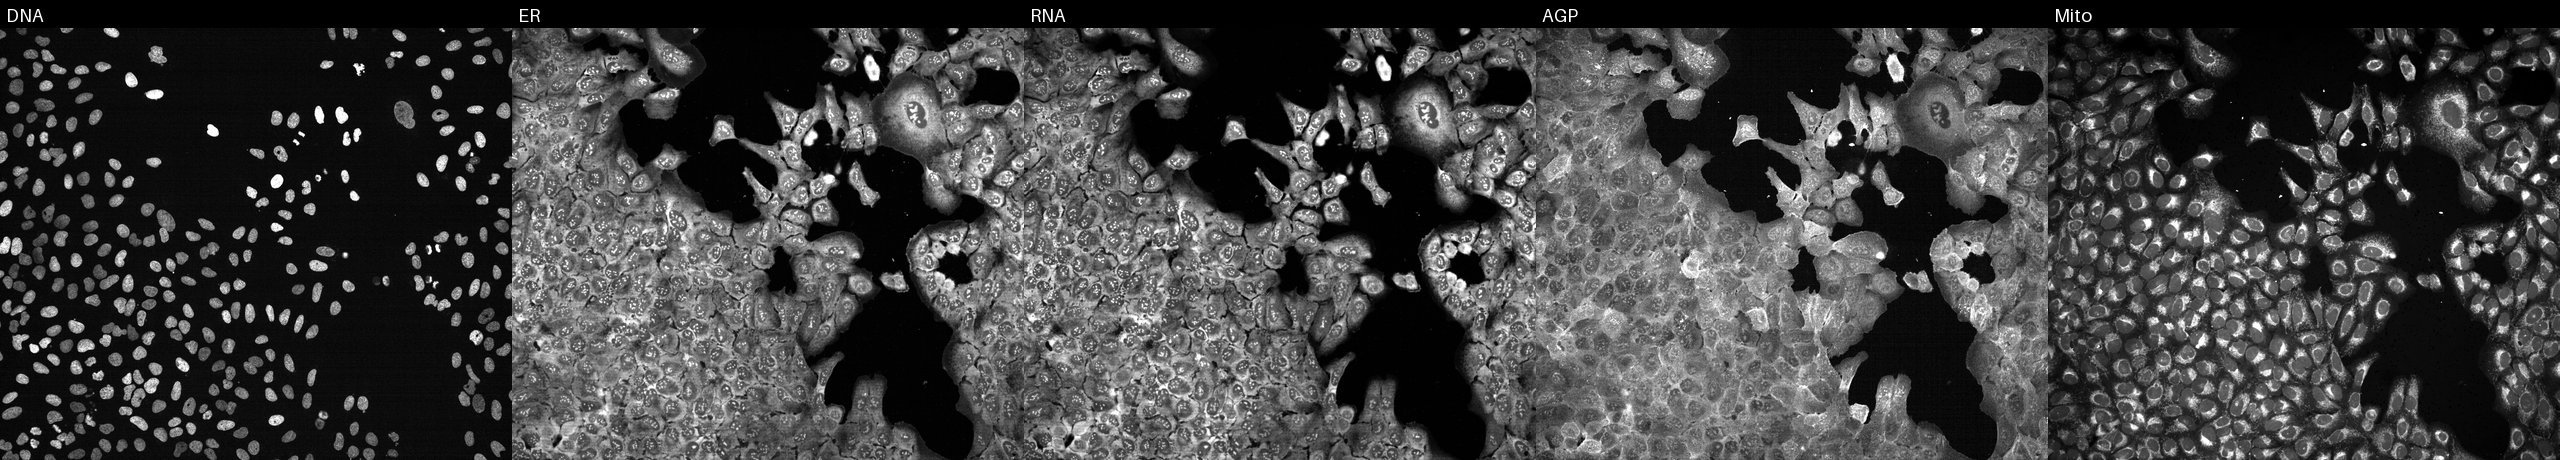
High-content fluorescence microscopy (Cell Painting). Cell line: U2OS. Perturbation: following CRISPR knockout of SLC27A2. The five panels, left to right, show DNA (nuclei); ER (endoplasmic reticulum); RNA (nucleoli and cytoplasmic RNA); AGP (actin cytoskeleton, Golgi, and plasma membrane); Mito (mitochondria). Source 13, plate CP-CC9-R2-02, well K12.